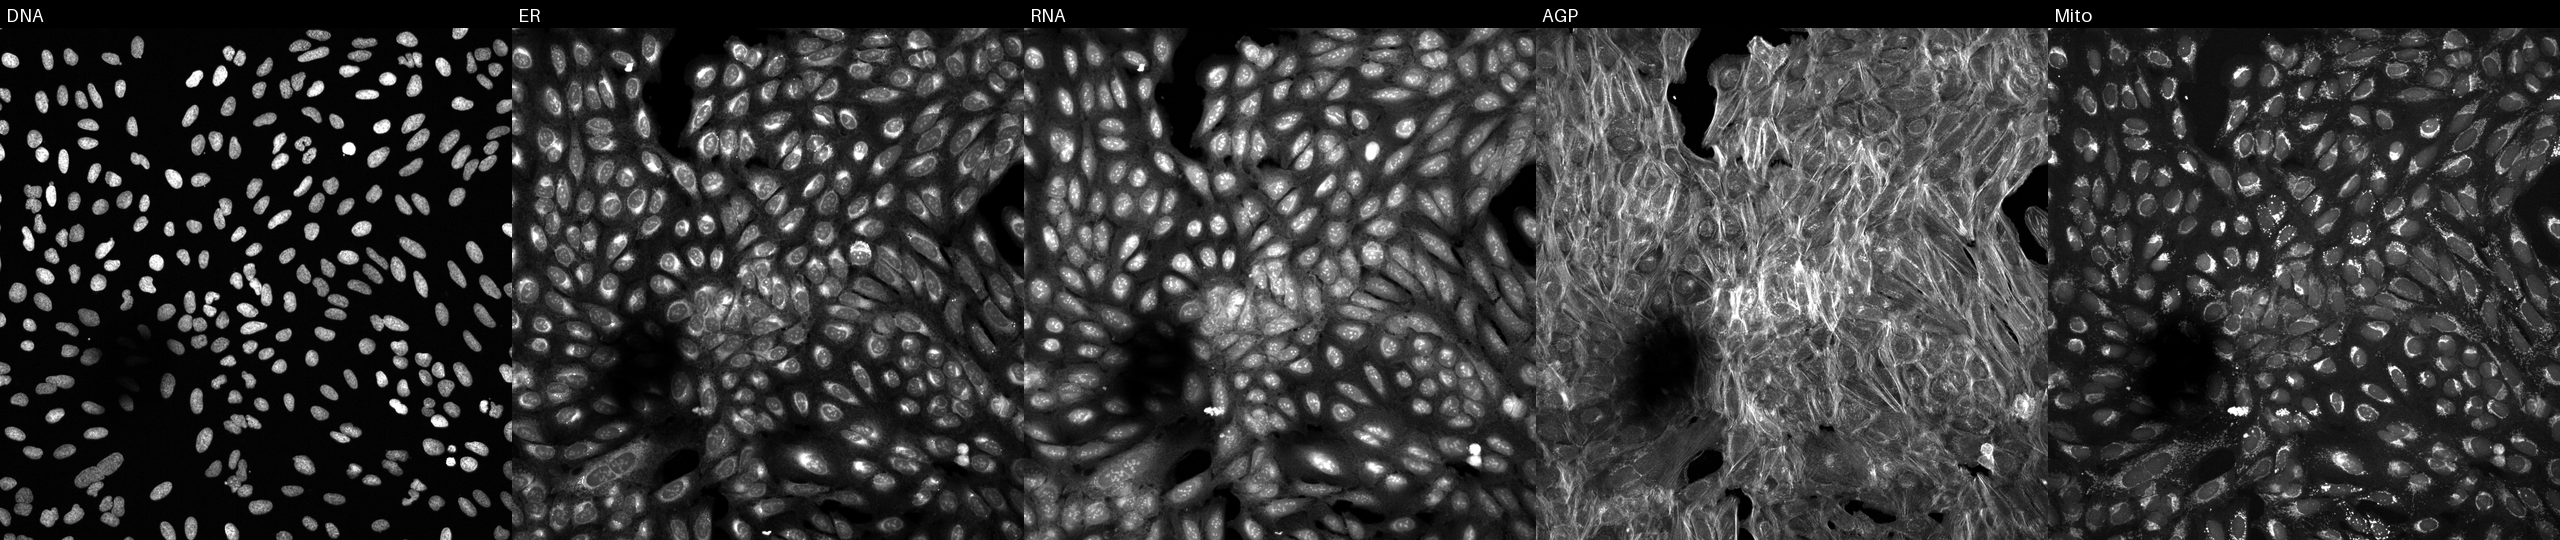
U2OS cells, Cell Painting assay, treated with a small-molecule compound. Channels (left→right): Hoechst 33342, concanavalin A, SYTO 14, phalloidin and WGA, MitoTracker. Each panel is percentile-stretched 16-bit fluorescence.